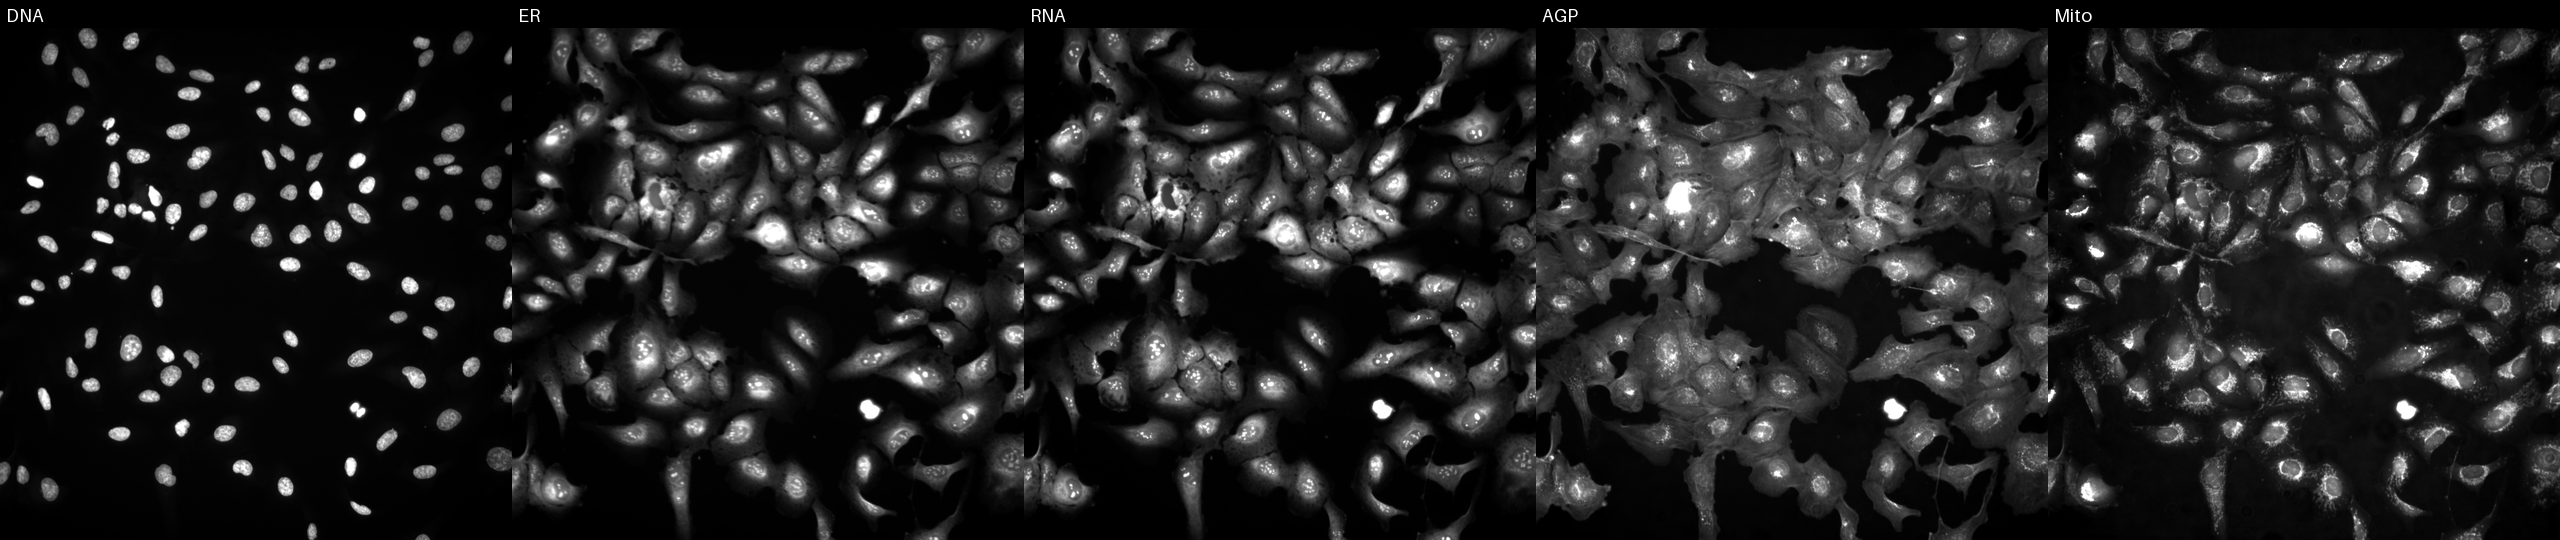
Five-channel Cell Painting image of U2OS cells with MAP3K8 overexpressed (ORF). The five panels, left to right, show DNA (nuclei); ER (endoplasmic reticulum); RNA (nucleoli and cytoplasmic RNA); AGP (actin cytoskeleton, Golgi, and plasma membrane); Mito (mitochondria). Source 4, plate BR00123945, well D02.